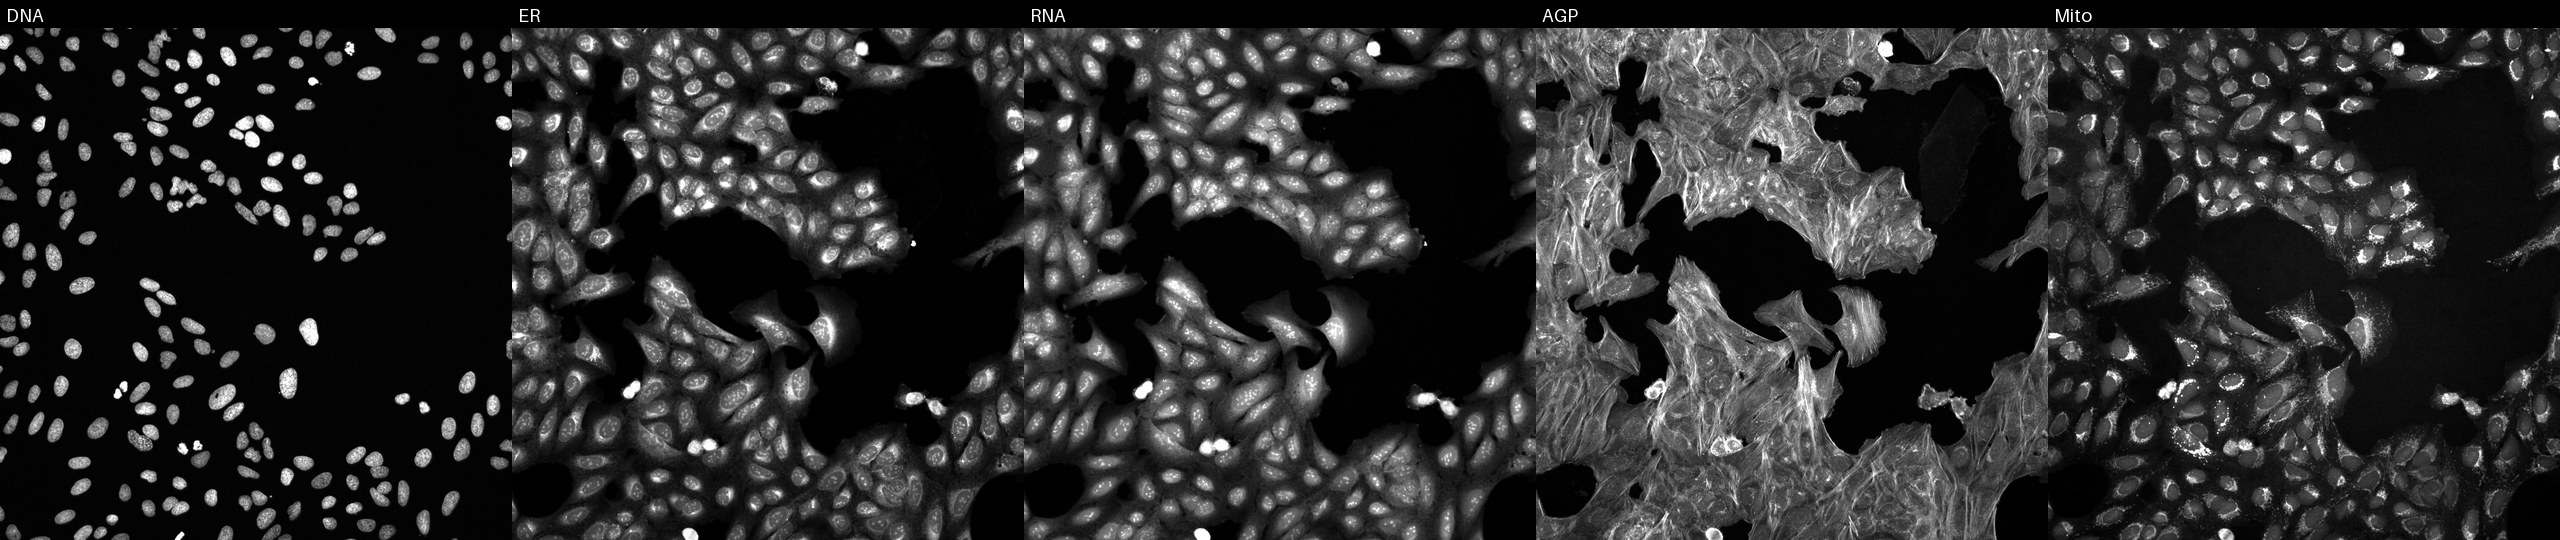
Five-channel Cell Painting image of U2OS cells treated with DMSO vehicle only (negative control). Channels (left→right): DNA, ER, RNA, AGP, and Mito. Source 6, plate 110000293082, well N23.